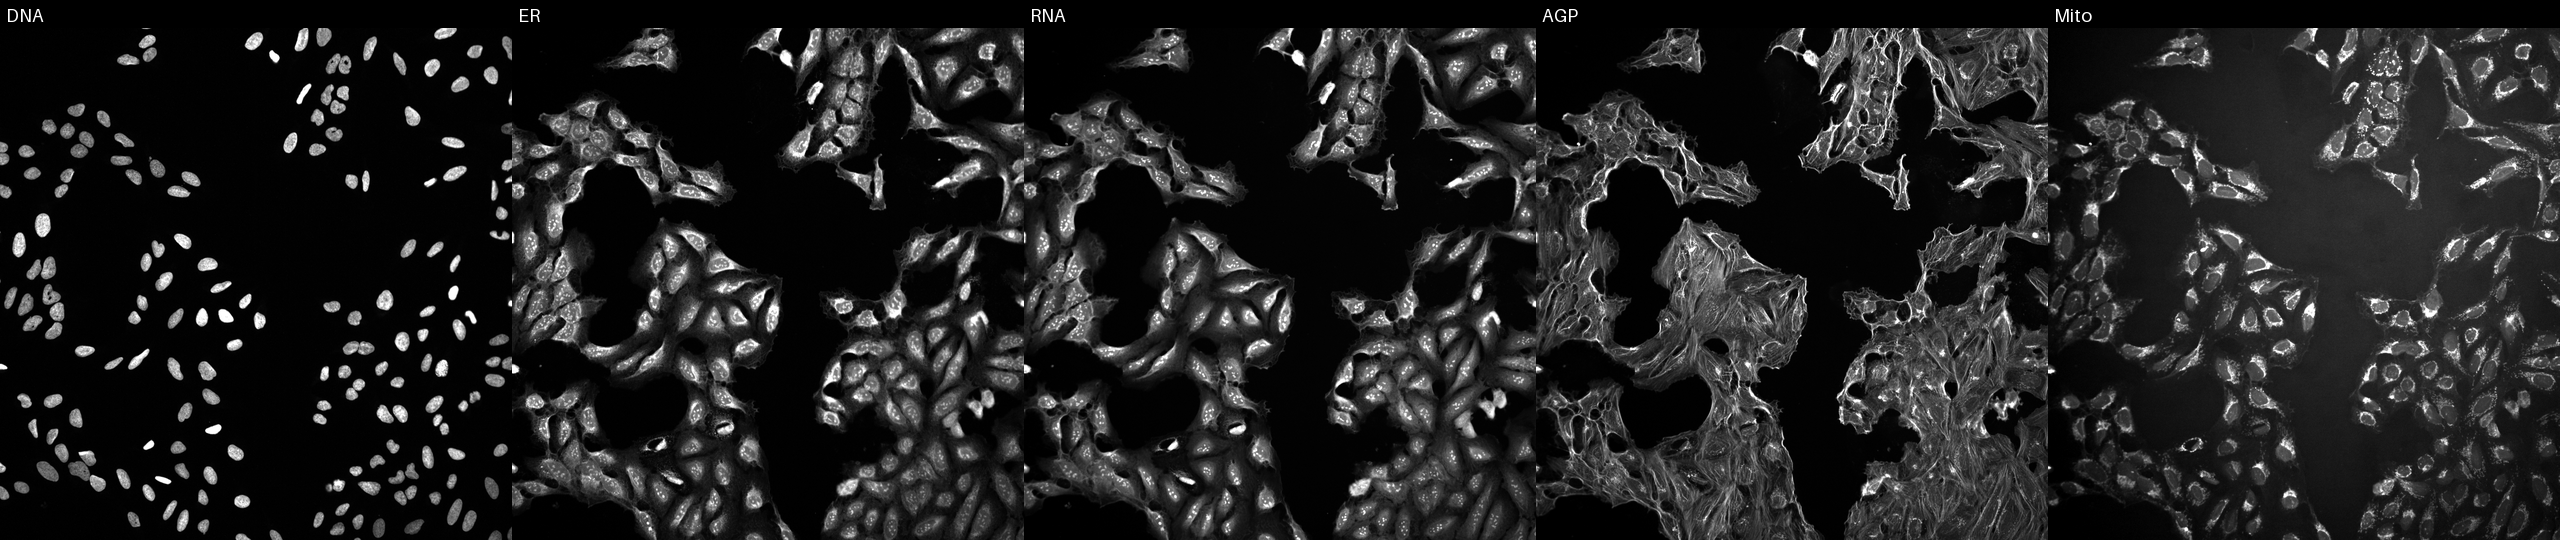
From left to right: Hoechst 33342, concanavalin A, SYTO 14, phalloidin and WGA, MitoTracker. U2OS osteosarcoma cells treated with a small-molecule compound (InChIKey LGEQQWMQCRIYKG-UHFFFAOYSA-N) (JUMP id JCP2022_049224). Cell Painting assay, JUMP-CP dataset. Source 10, plate Dest210727-153003, well I12.